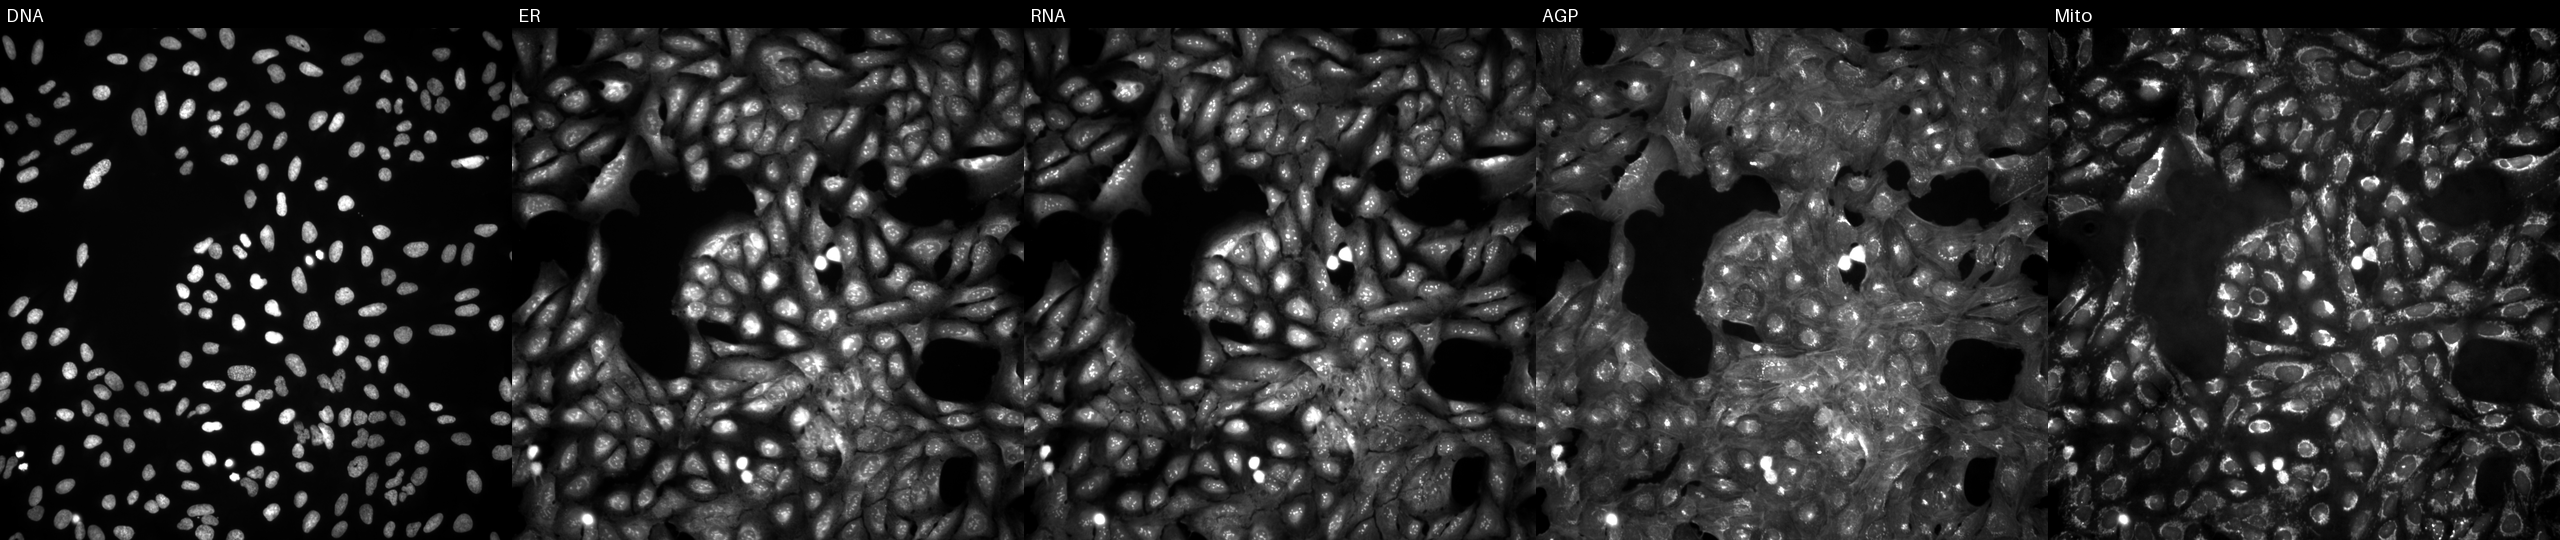
JUMP Cell Painting — ORF plate. U2OS cells untreated (empty-well control) (JUMP id JCP2022_999999). Channels (left→right): DNA (nuclei); ER (endoplasmic reticulum); RNA (nucleoli and cytoplasmic RNA); AGP (actin cytoskeleton, Golgi, and plasma membrane); Mito (mitochondria).